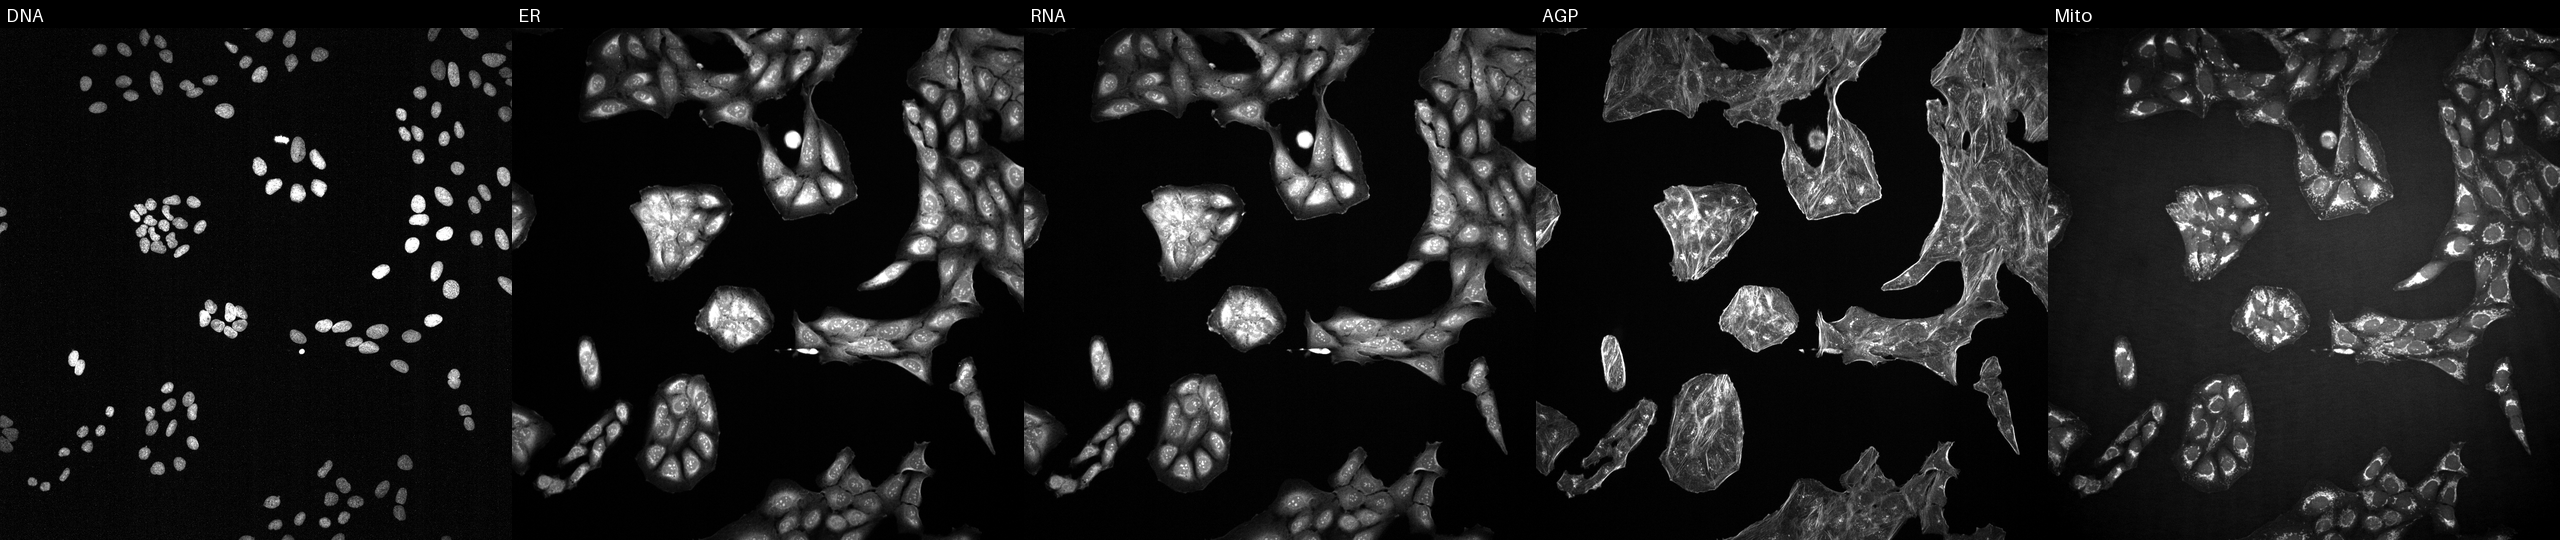
JUMP Cell Painting — TARGET2 plate. U2OS cells treated with DMSO vehicle only (negative control). The five panels, left to right, show DNA, ER, RNA, AGP, and Mito.